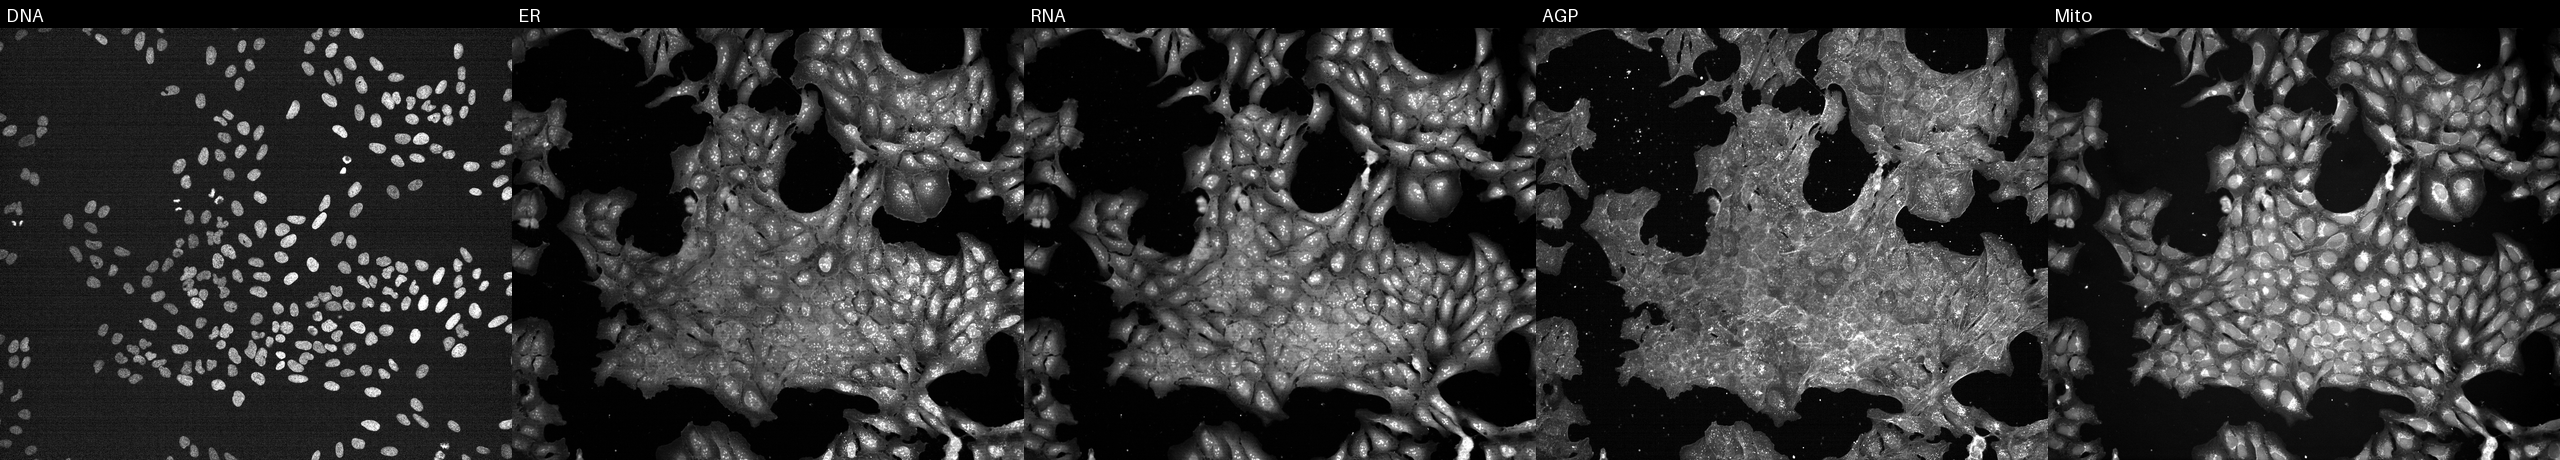
Five-channel Cell Painting image of U2OS cells treated with aloxistatin (positive-control compound) (JUMP id JCP2022_085227). Channels (left→right): DNA (nuclei); ER (endoplasmic reticulum); RNA (nucleoli and cytoplasmic RNA); AGP (actin cytoskeleton, Golgi, and plasma membrane); Mito (mitochondria). Source 7, plate CP1-SC1-25, well F06.